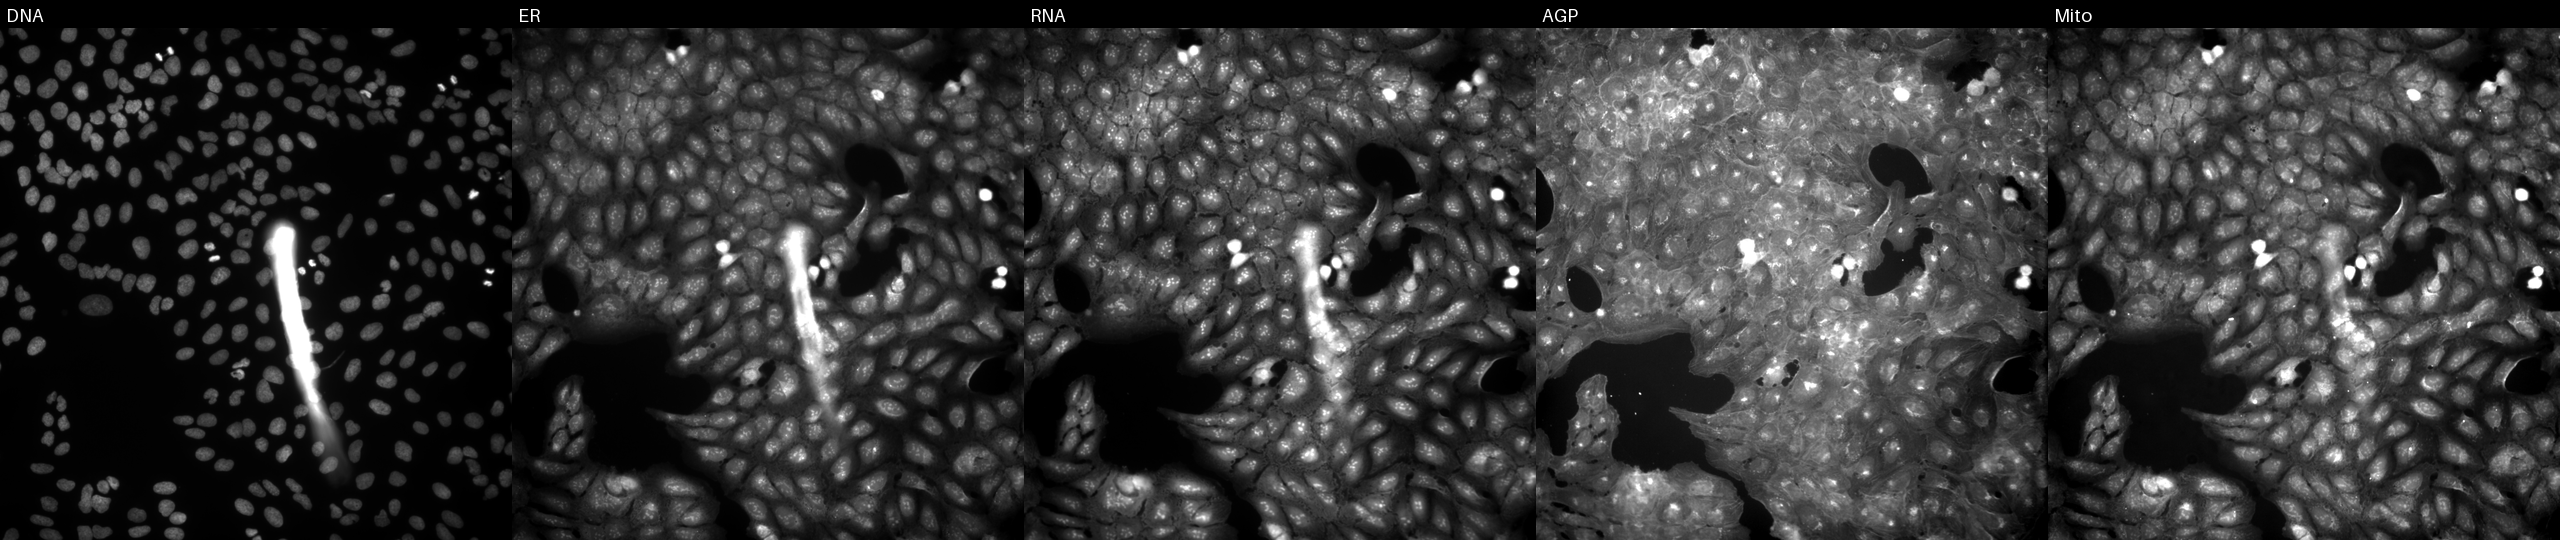
Five-channel Cell Painting image of U2OS cells exposed to a small-molecule compound (InChIKey JGFAFLDHQWIROX-UHFFFAOYSA-N) (JUMP id JCP2022_039586). Panels show, left to right, DNA (nuclei); ER (endoplasmic reticulum); RNA (nucleoli and cytoplasmic RNA); AGP (actin cytoskeleton, Golgi, and plasma membrane); Mito (mitochondria).